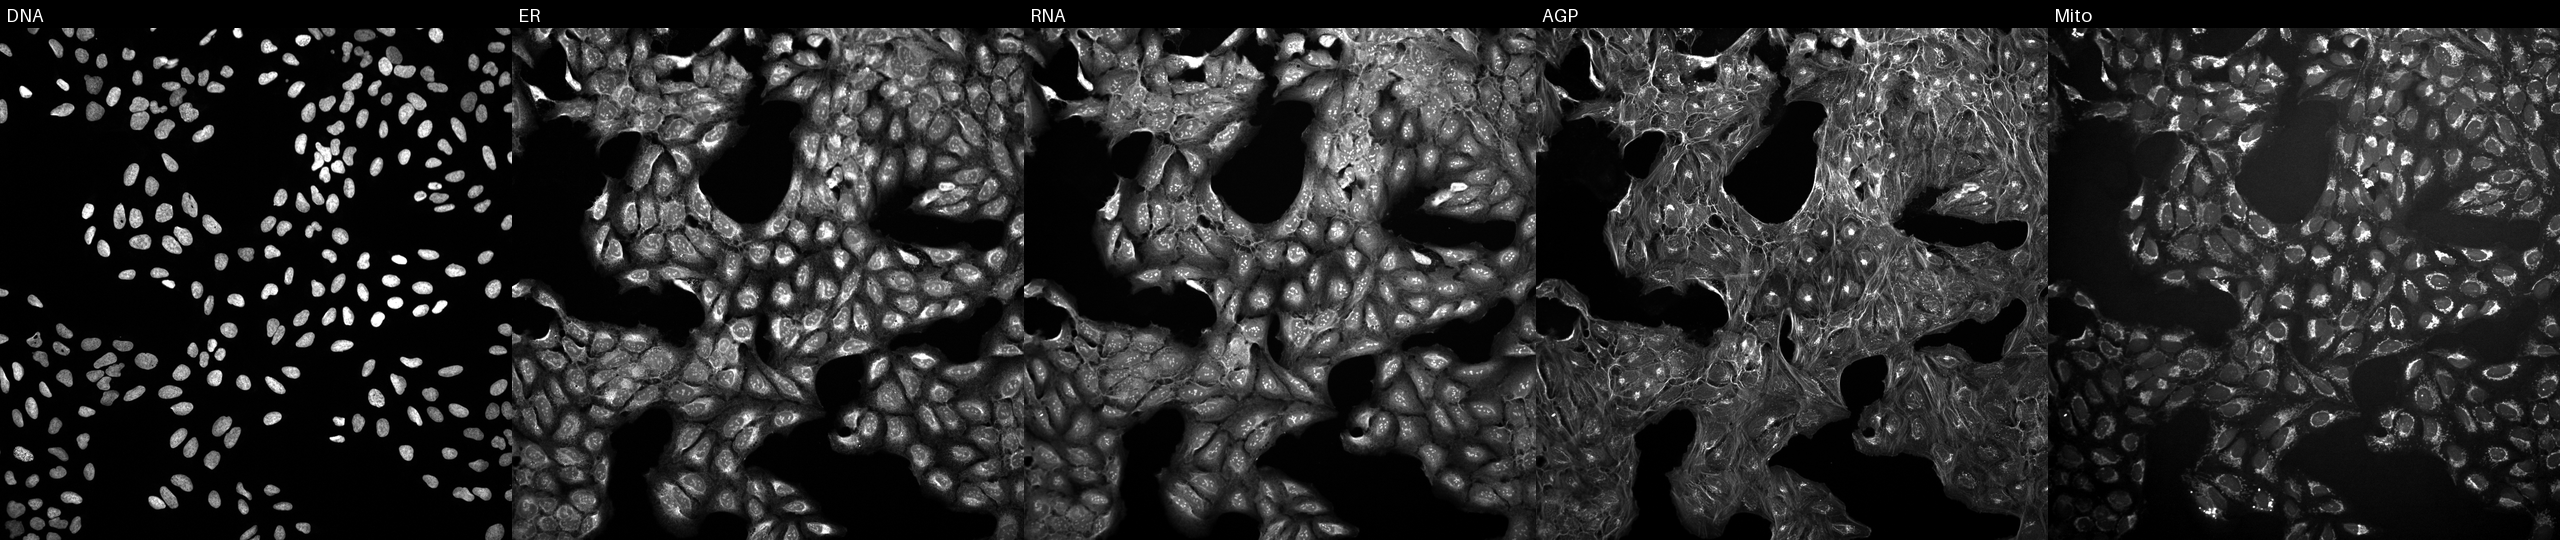
Five-channel Cell Painting image of U2OS cells in an empty control well (no perturbation). Channels (left→right): DNA (nuclei); ER (endoplasmic reticulum); RNA (nucleoli and cytoplasmic RNA); AGP (actin cytoskeleton, Golgi, and plasma membrane); Mito (mitochondria).